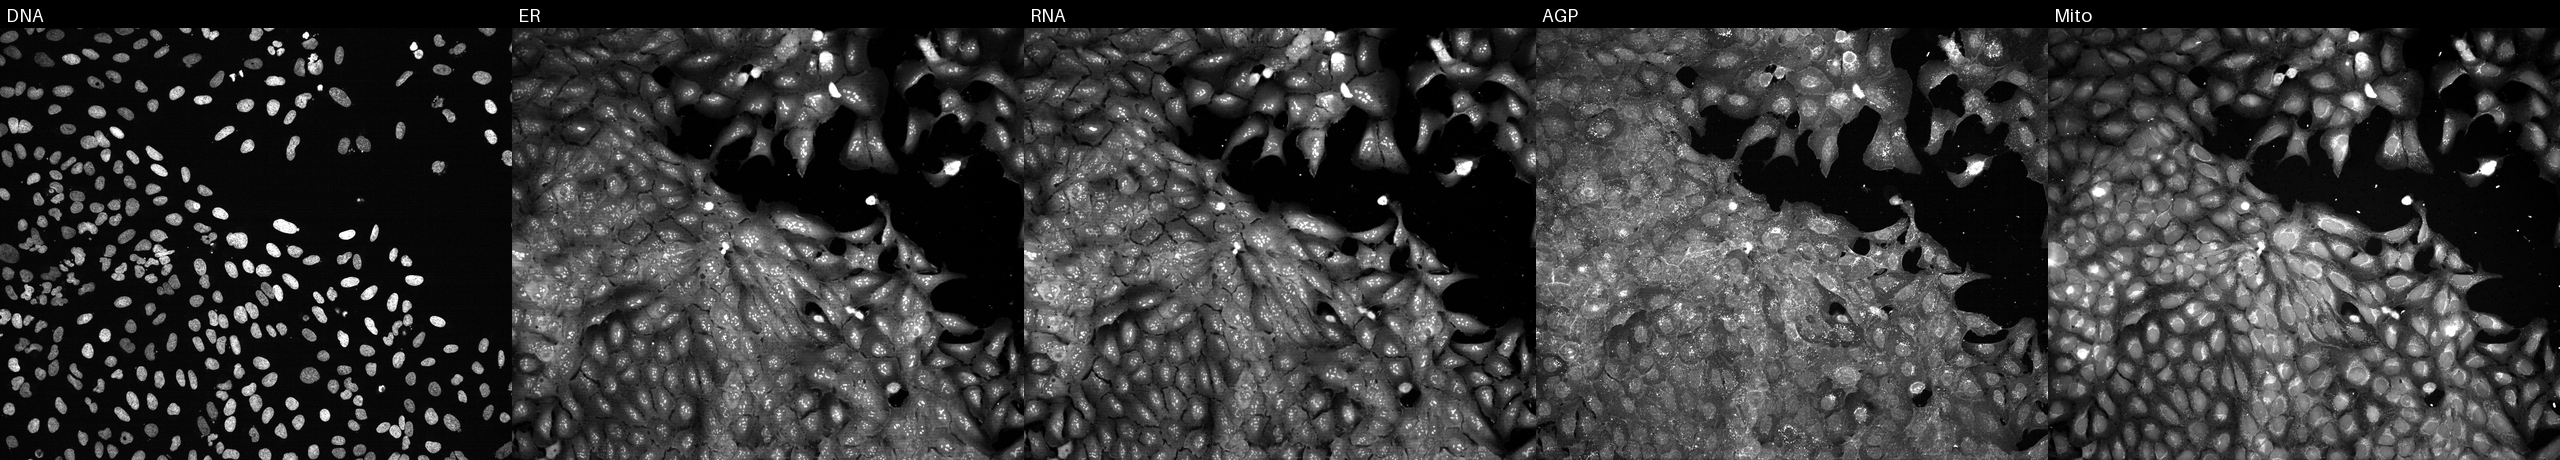
The five panels, left to right, show DNA, ER, RNA, AGP, and Mito. U2OS osteosarcoma cells following CRISPR knockout of SLC29A3 (JUMP id JCP2022_806482). Cell Painting assay, JUMP-CP dataset. Source 13, plate CP-CC9-R1-01, well G09.